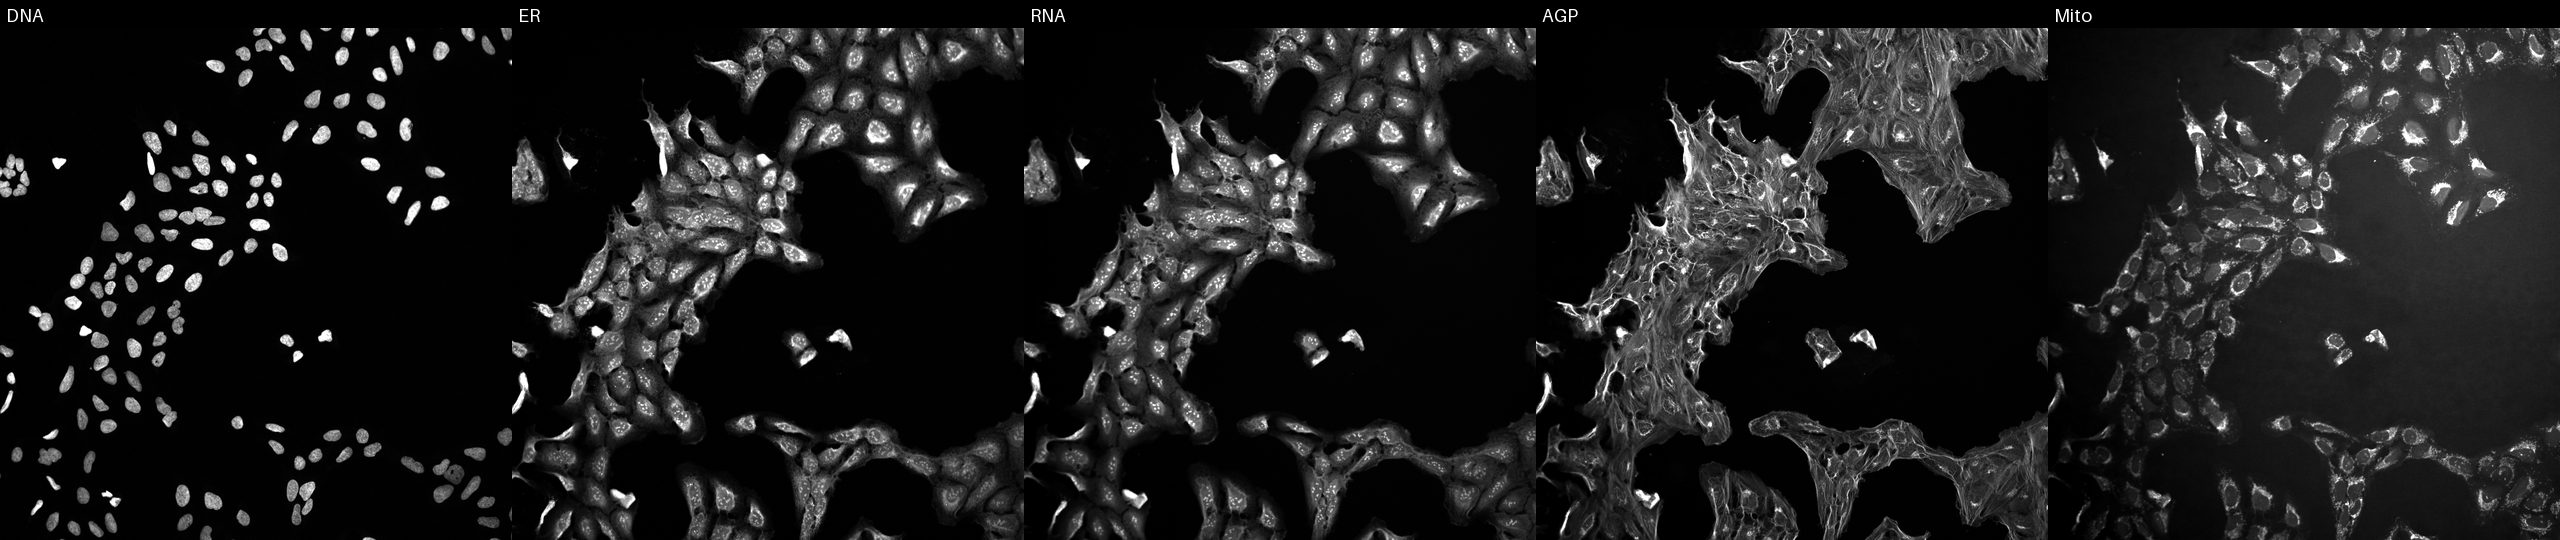
JUMP Cell Painting — TARGET2 plate. U2OS cells exposed to DMSO alone as a negative control. The five panels, left to right, show Hoechst 33342, concanavalin A, SYTO 14, phalloidin and WGA, MitoTracker.